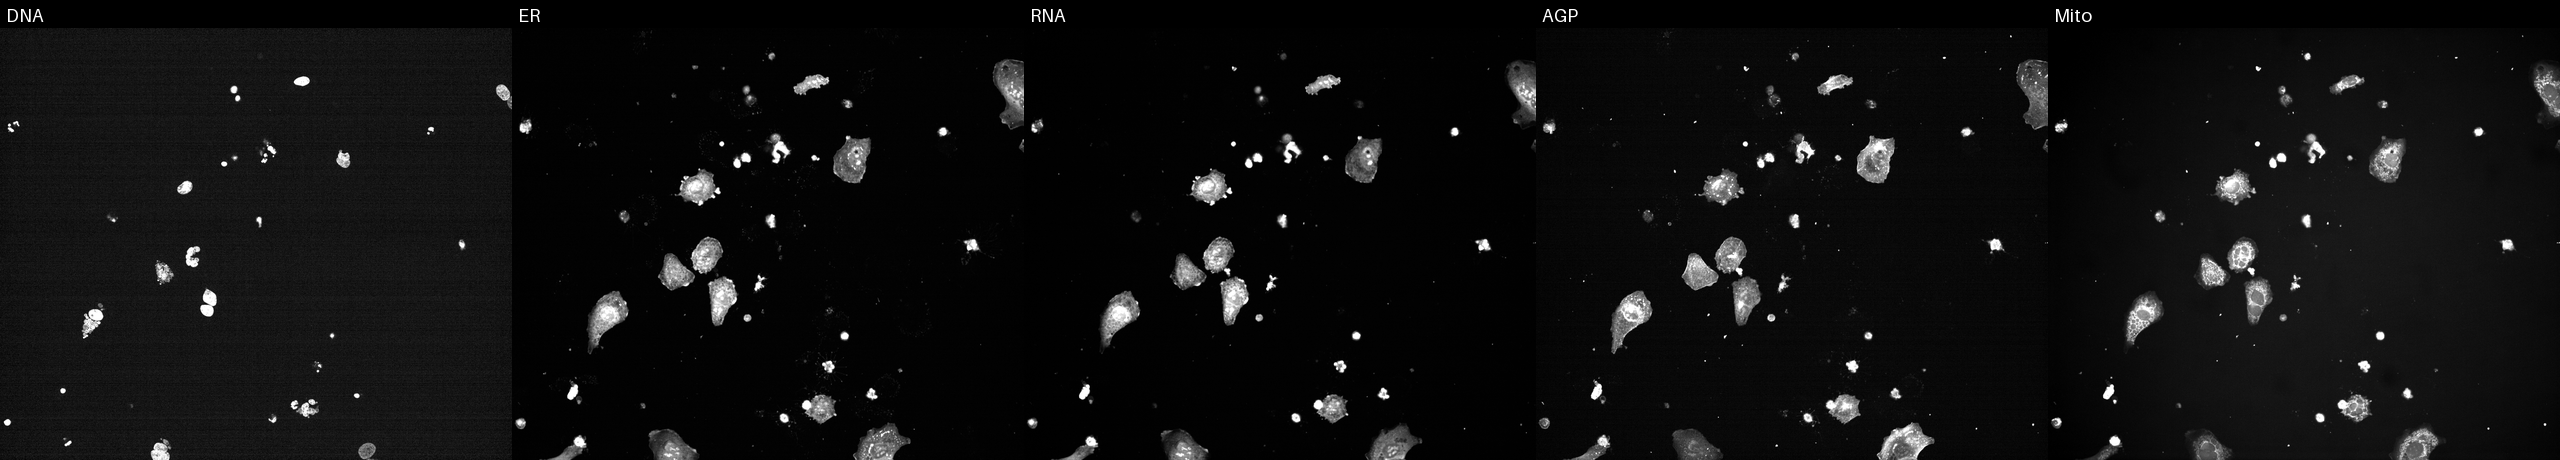
This image strip shows the five Cell Painting channels for a single field of U2OS cells perturbed with a small-molecule compound (JUMP id JCP2022_033814). The five panels, left to right, show DNA (nuclei); ER (endoplasmic reticulum); RNA (nucleoli and cytoplasmic RNA); AGP (actin cytoskeleton, Golgi, and plasma membrane); Mito (mitochondria). Source 7, plate CP3-SC1-25, well F19.